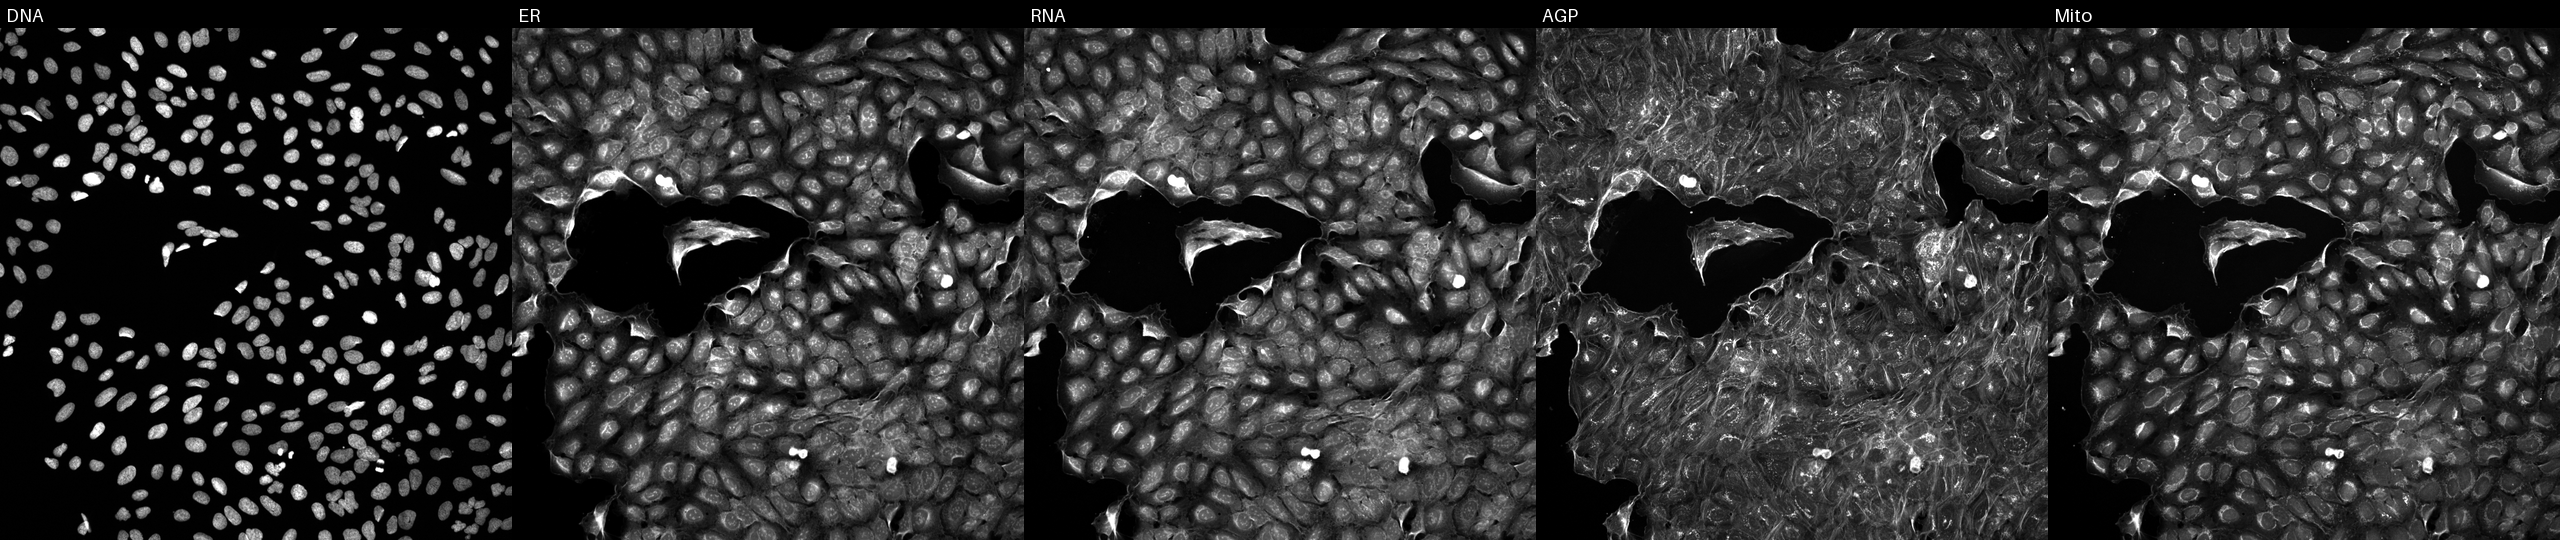
This image strip shows the five Cell Painting channels for a single field of U2OS cells perturbed with a small-molecule compound (InChIKey KVHXITONRNNUGD-UHFFFAOYSA-N). Panels show, left to right, DNA (nuclei); ER (endoplasmic reticulum); RNA (nucleoli and cytoplasmic RNA); AGP (actin cytoskeleton, Golgi, and plasma membrane); Mito (mitochondria).